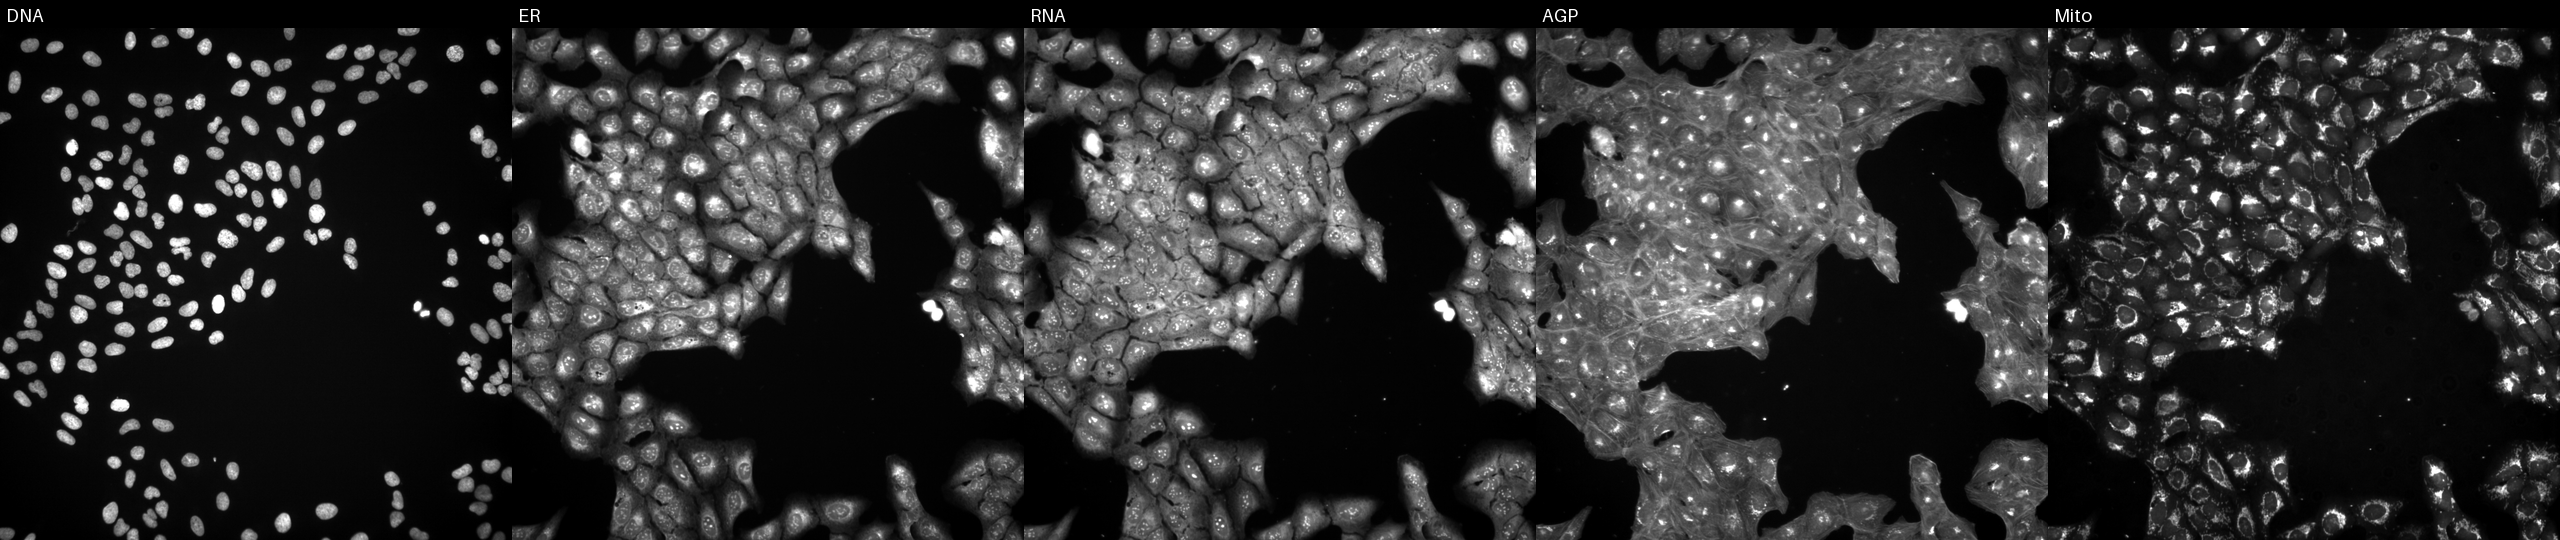
U2OS cells, Cell Painting assay, exposed to the positive-control compound quinidine. The five panels, left to right, show DNA, ER, RNA, AGP, and Mito. Each panel is percentile-stretched 16-bit fluorescence. Source 3, plate JCPQC052, well H12.